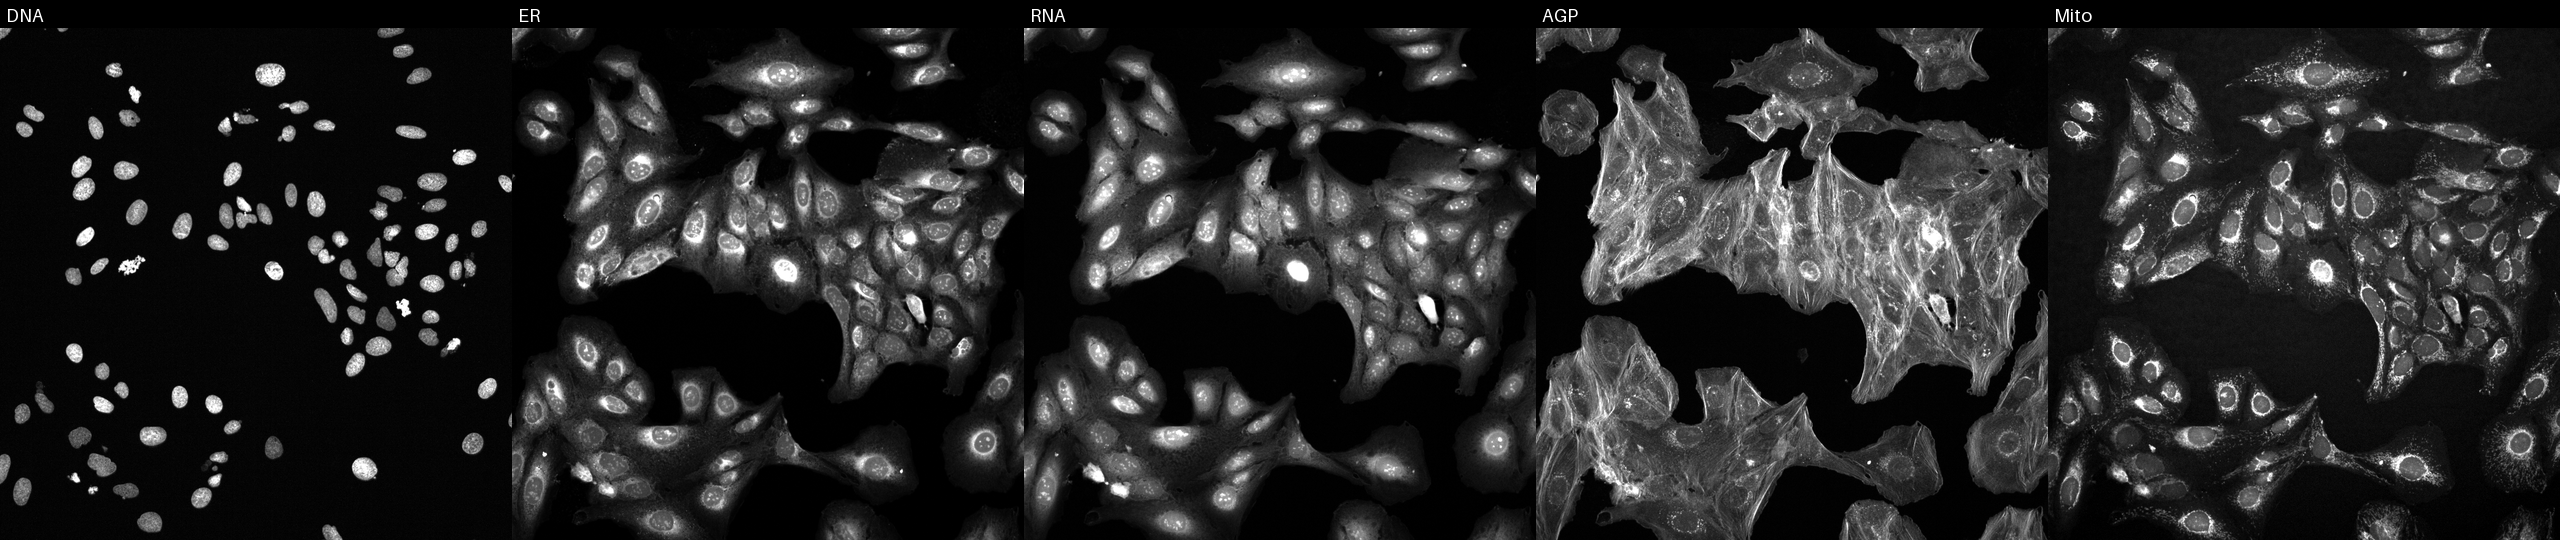
This image strip shows the five Cell Painting channels for a single field of U2OS cells treated with a small-molecule compound (InChIKey RAMROQQYRRQPDL-UHFFFAOYSA-N) [SMILES: CC(C)C(CO)N=c1[nH]c(=Nc2cc(N)cc(Cl)c2)c2ncn(C(C)C)c2[nH]1]. From left to right: DNA (nuclei); ER (endoplasmic reticulum); RNA (nucleoli and cytoplasmic RNA); AGP (actin cytoskeleton, Golgi, and plasma membrane); Mito (mitochondria). Source 6, plate 110000293081, well C22.